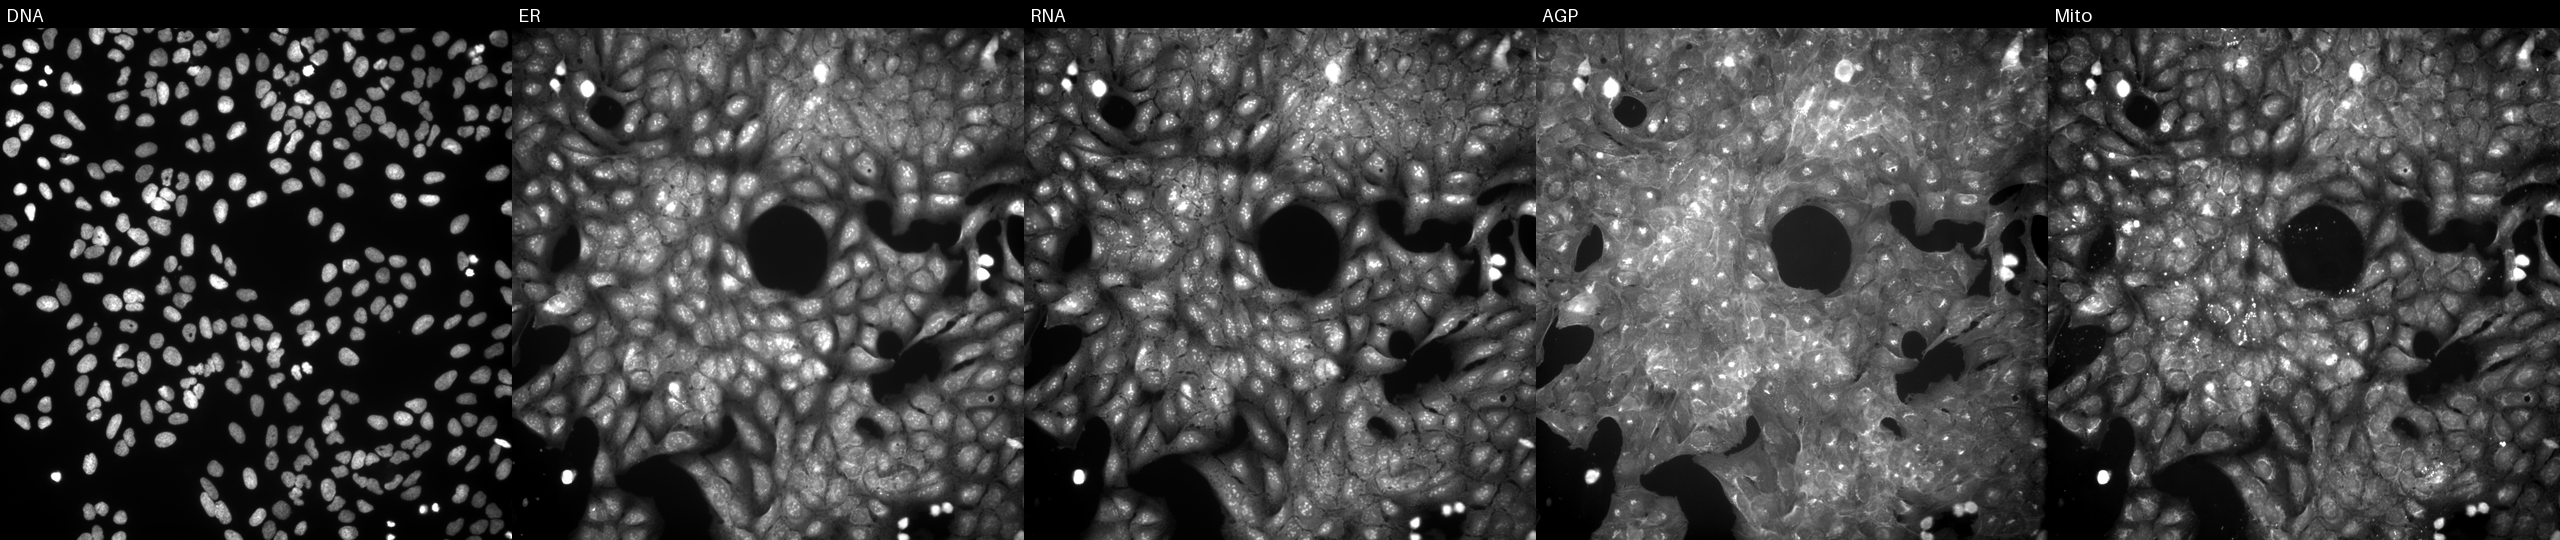
Five-channel Cell Painting image of U2OS cells treated with a small-molecule compound (InChIKey YNSXGMVLWFMRQN-UHFFFAOYSA-N) [SMILES: Cc1ccc(NC(=O)c2cc(S(=O)(=O)N3CCCCC3)cs2)cc1] (JUMP id JCP2022_109621). From left to right: Hoechst 33342, concanavalin A, SYTO 14, phalloidin and WGA, MitoTracker.